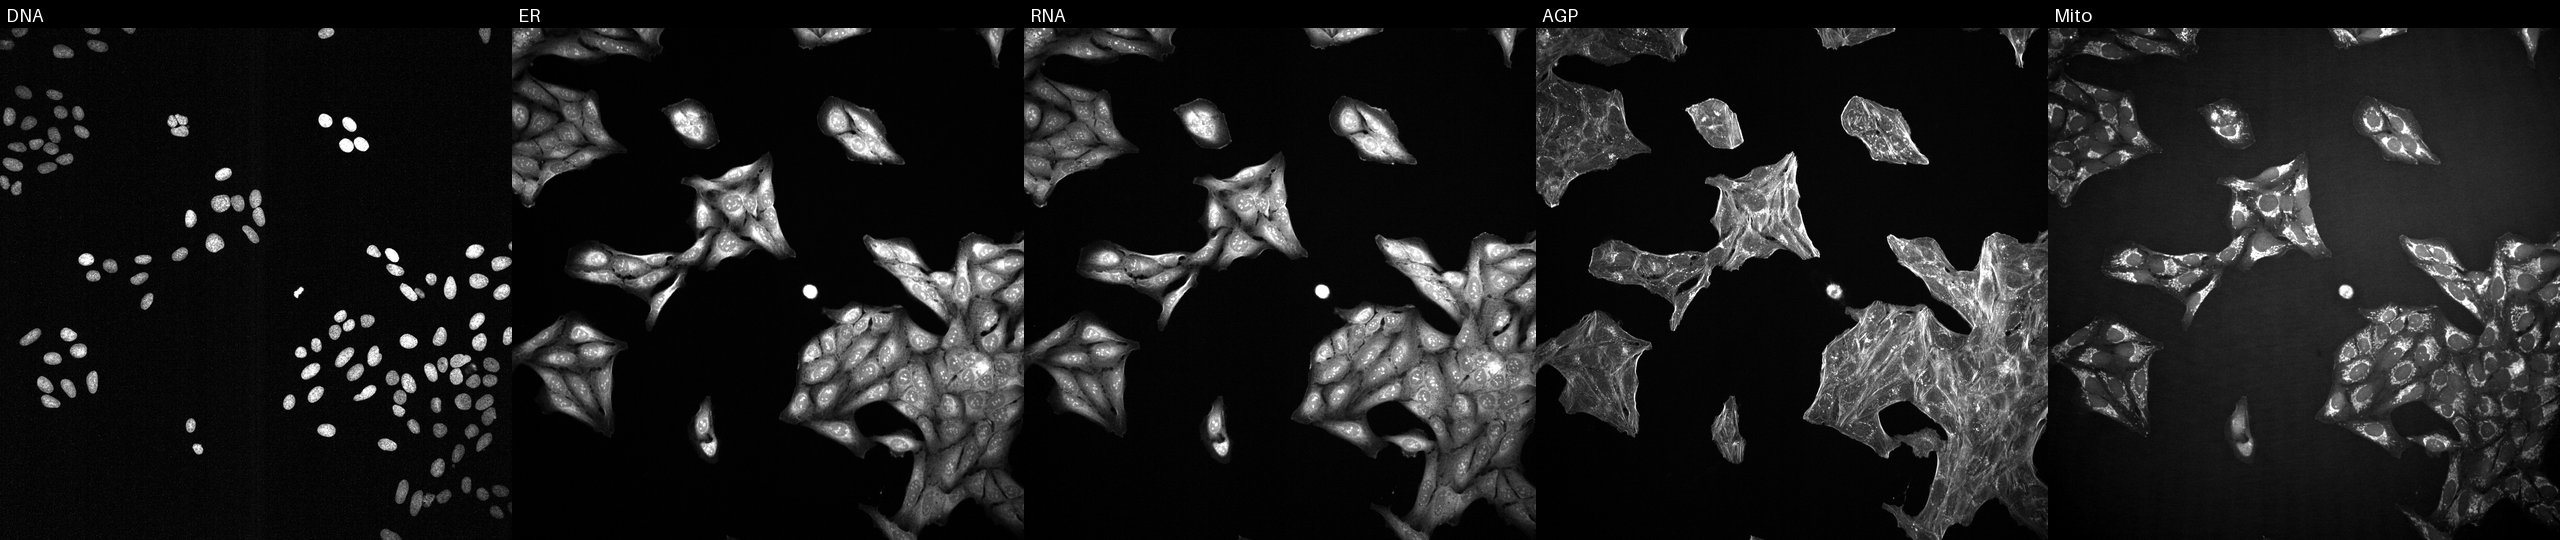
JUMP Cell Painting — TARGET2 plate. U2OS cells exposed to a small-molecule compound (InChIKey CUIHSIWYWATEQL-UHFFFAOYSA-N). Panels show, left to right, Hoechst 33342, concanavalin A, SYTO 14, phalloidin and WGA, MitoTracker.